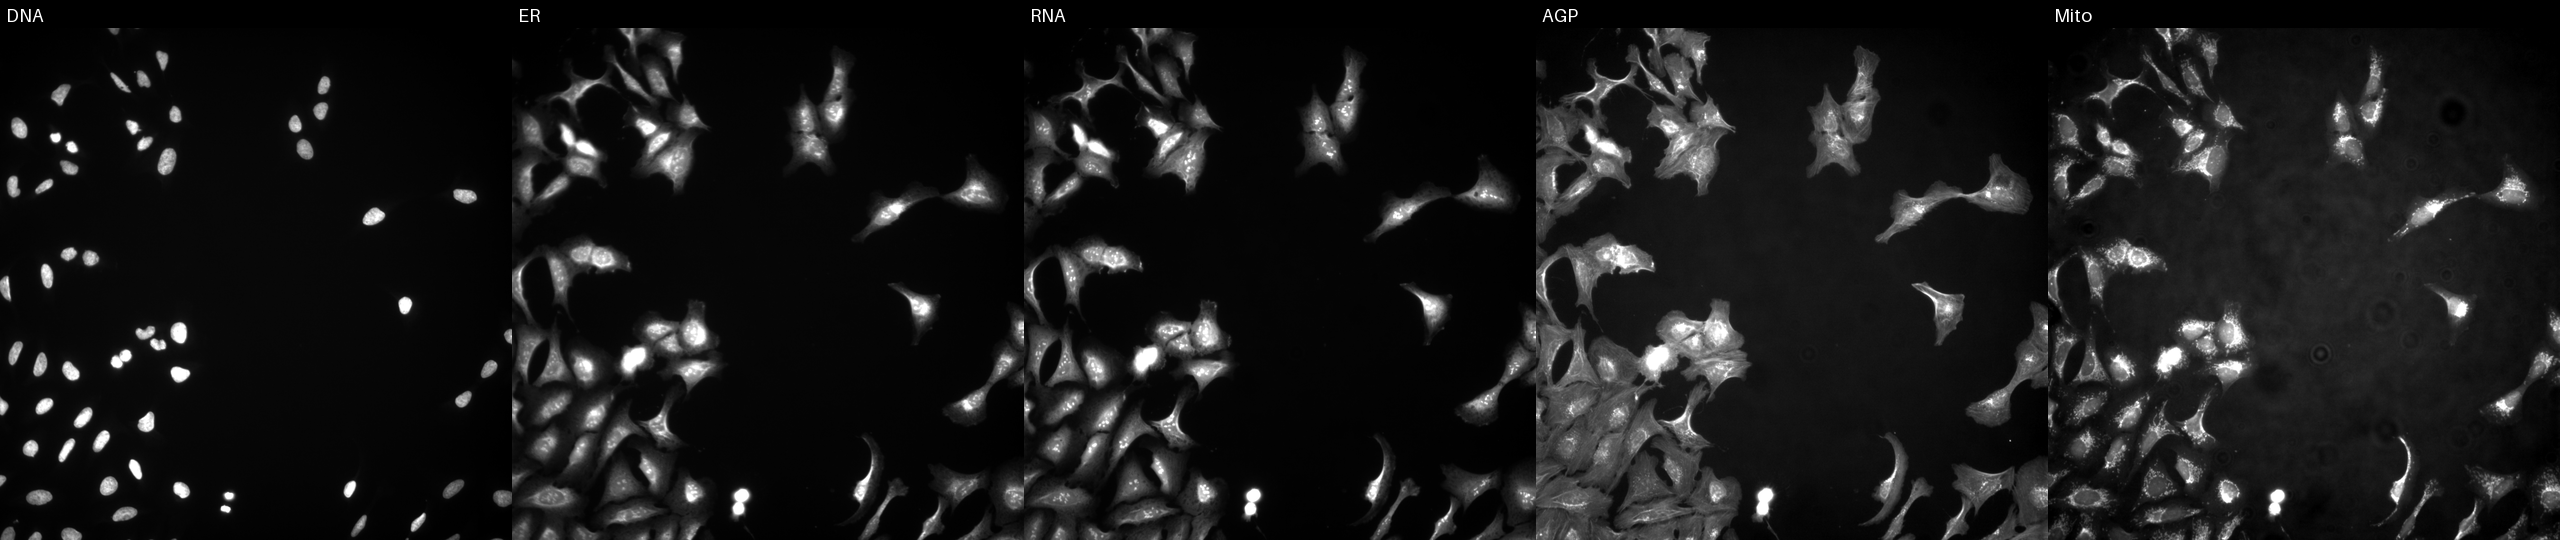
This image strip shows the five Cell Painting channels for a single field of U2OS cells with GLTP overexpressed (ORF). The five panels, left to right, show Hoechst 33342, concanavalin A, SYTO 14, phalloidin and WGA, MitoTracker.